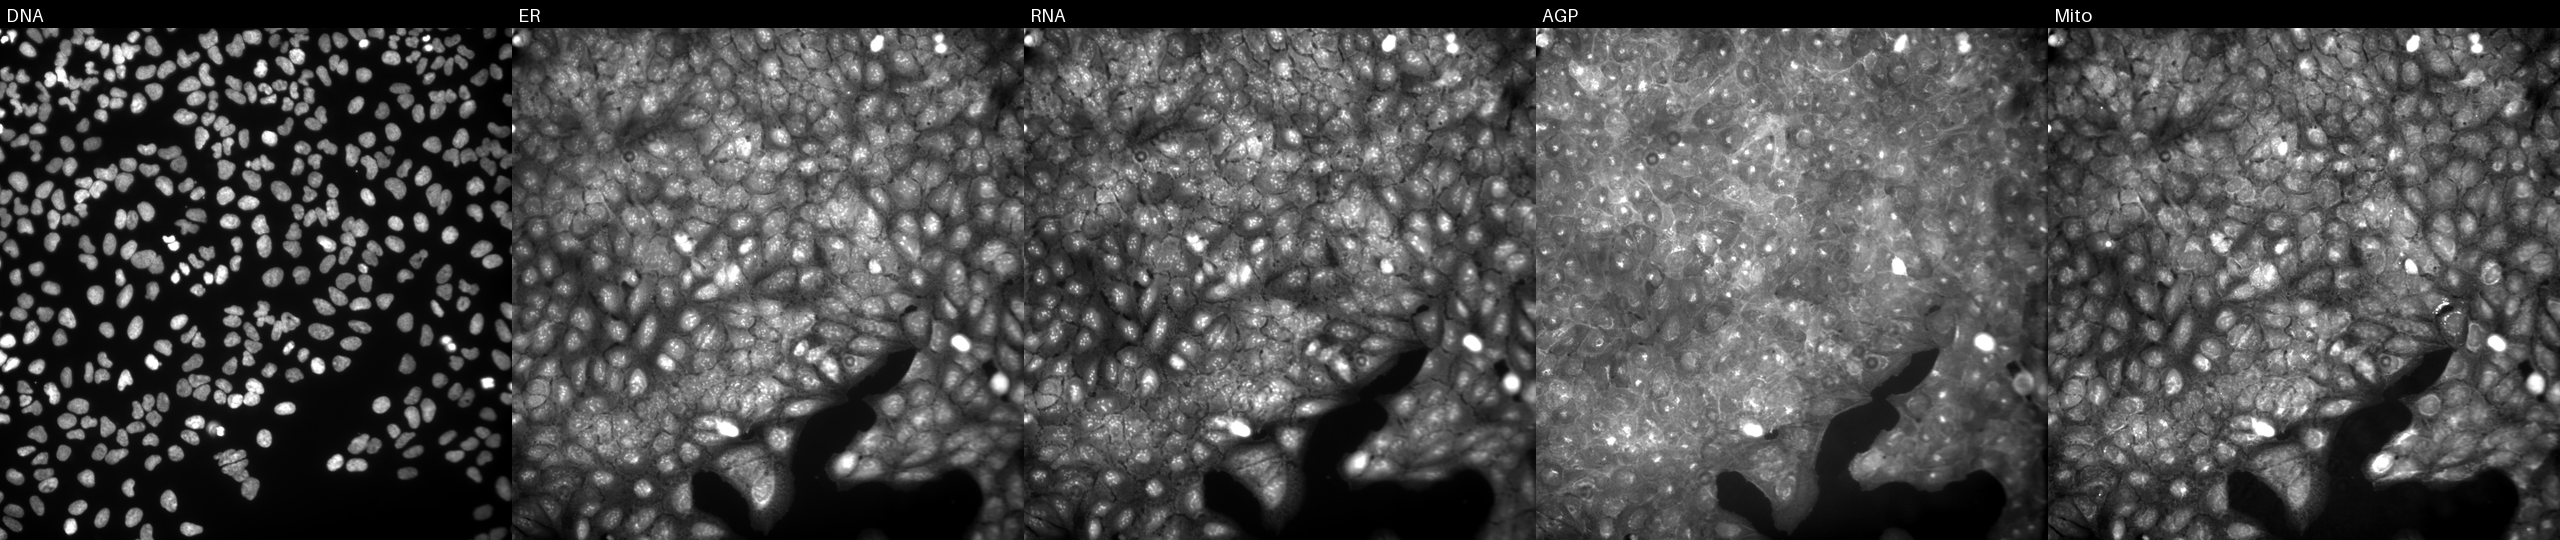
This image strip shows the five Cell Painting channels for a single field of U2OS cells exposed to a small-molecule compound (InChIKey QGJPSKVEPWIBTQ-UHFFFAOYSA-N). The five panels, left to right, show DNA, ER, RNA, AGP, and Mito. Source 9, plate GR00003382, well Q42.